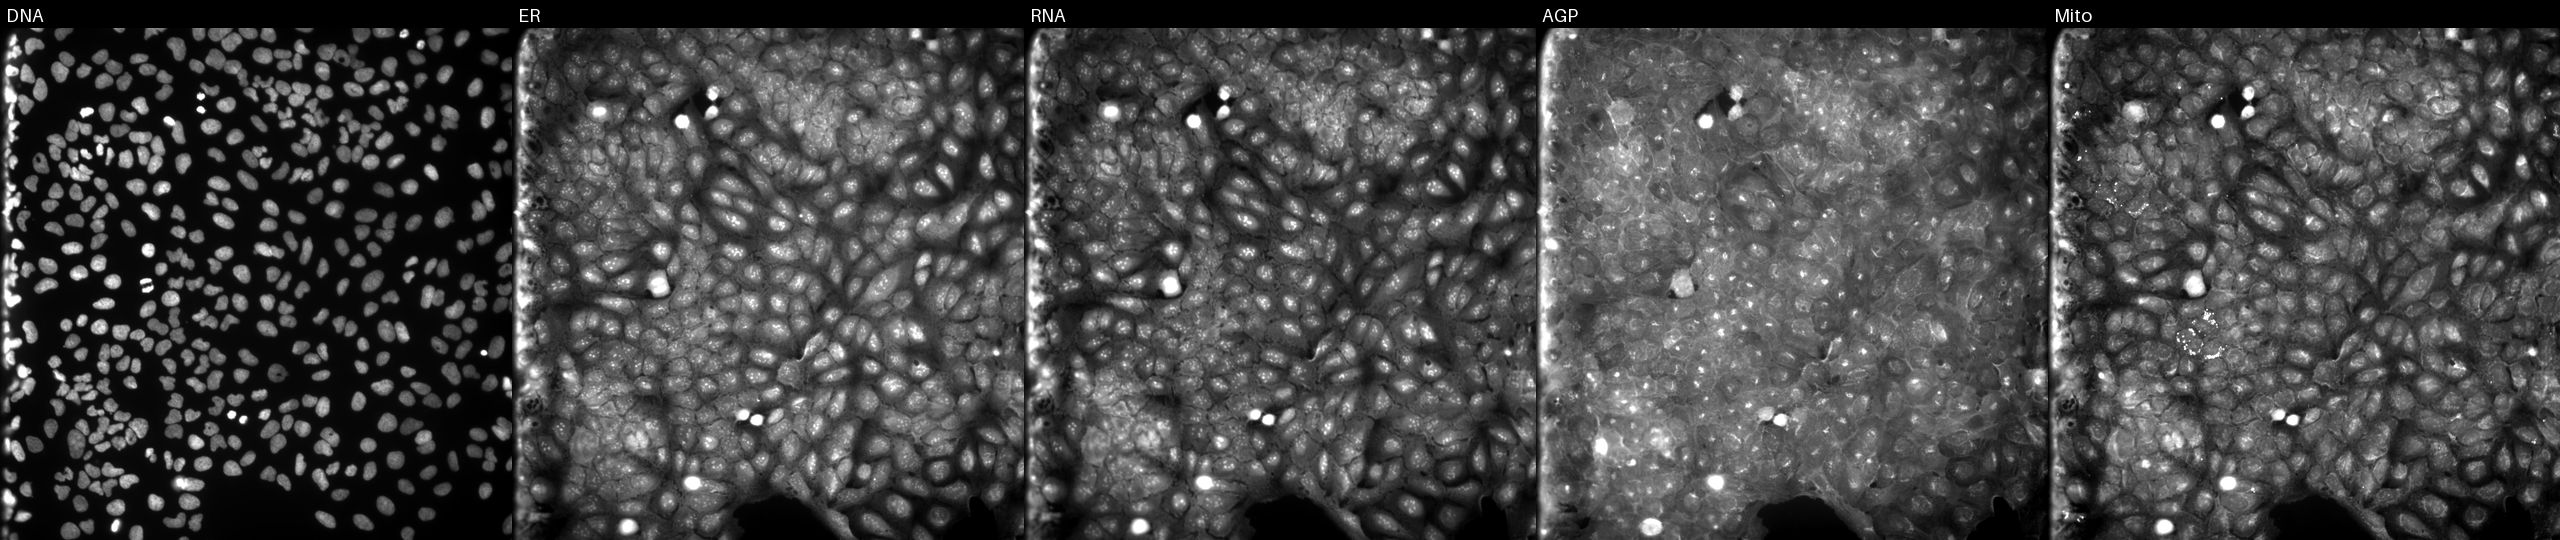
U2OS cells, Cell Painting assay, exposed to a small-molecule compound (InChIKey BHWBHFOCUIYOJA-UHFFFAOYSA-N) [SMILES: CCc1ccc(C(=O)C23CN4CN(CN(C4)C2)C3)cc1]. The five panels, left to right, show Hoechst 33342, concanavalin A, SYTO 14, phalloidin and WGA, MitoTracker. Each panel is percentile-stretched 16-bit fluorescence.